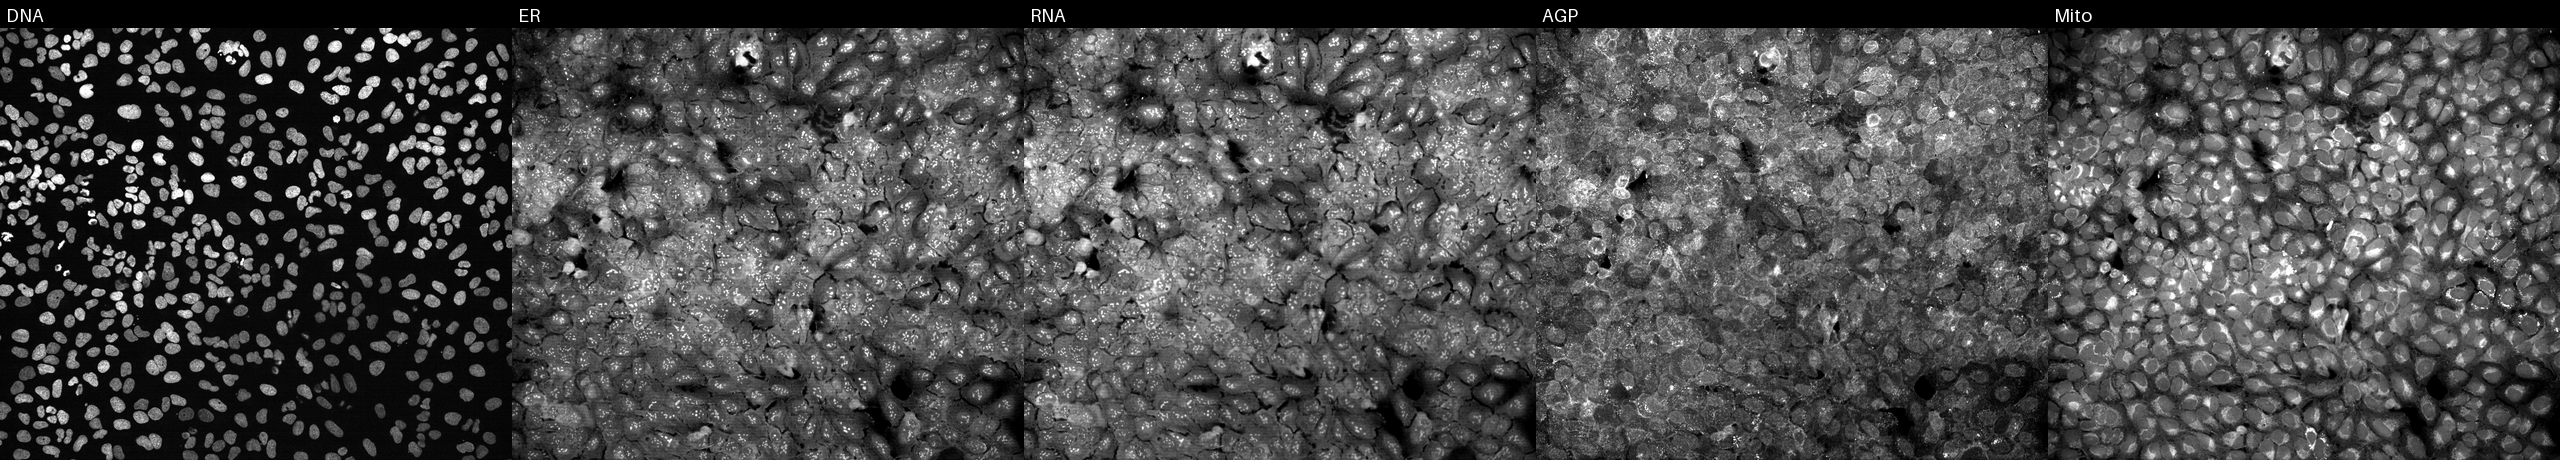
JUMP Cell Painting — CRISPR plate. U2OS cells CRISPR-edited to disrupt FGF11 (JUMP id JCP2022_802377). From left to right: DNA (nuclei); ER (endoplasmic reticulum); RNA (nucleoli and cytoplasmic RNA); AGP (actin cytoskeleton, Golgi, and plasma membrane); Mito (mitochondria). Source 13, plate CP-CC9-R1-01, well F13.